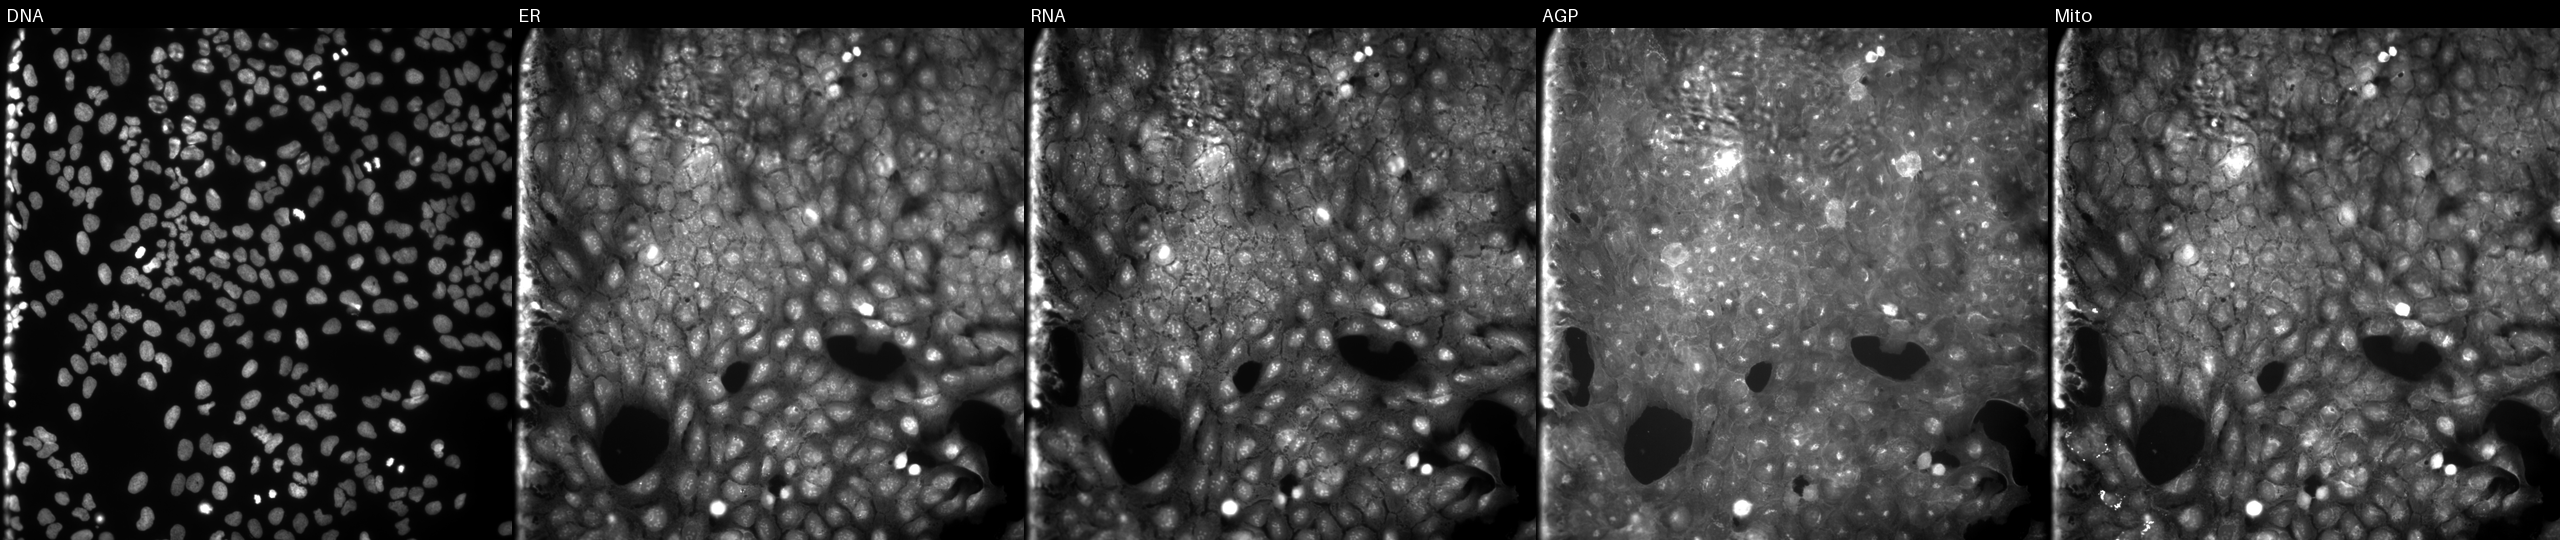
JUMP Cell Painting — COMPOUND plate. U2OS cells perturbed with a small-molecule compound (InChIKey GAMUBQQMISWWGY-UHFFFAOYSA-N) (JUMP id JCP2022_024188). Channels (left→right): DNA, ER, RNA, AGP, and Mito.